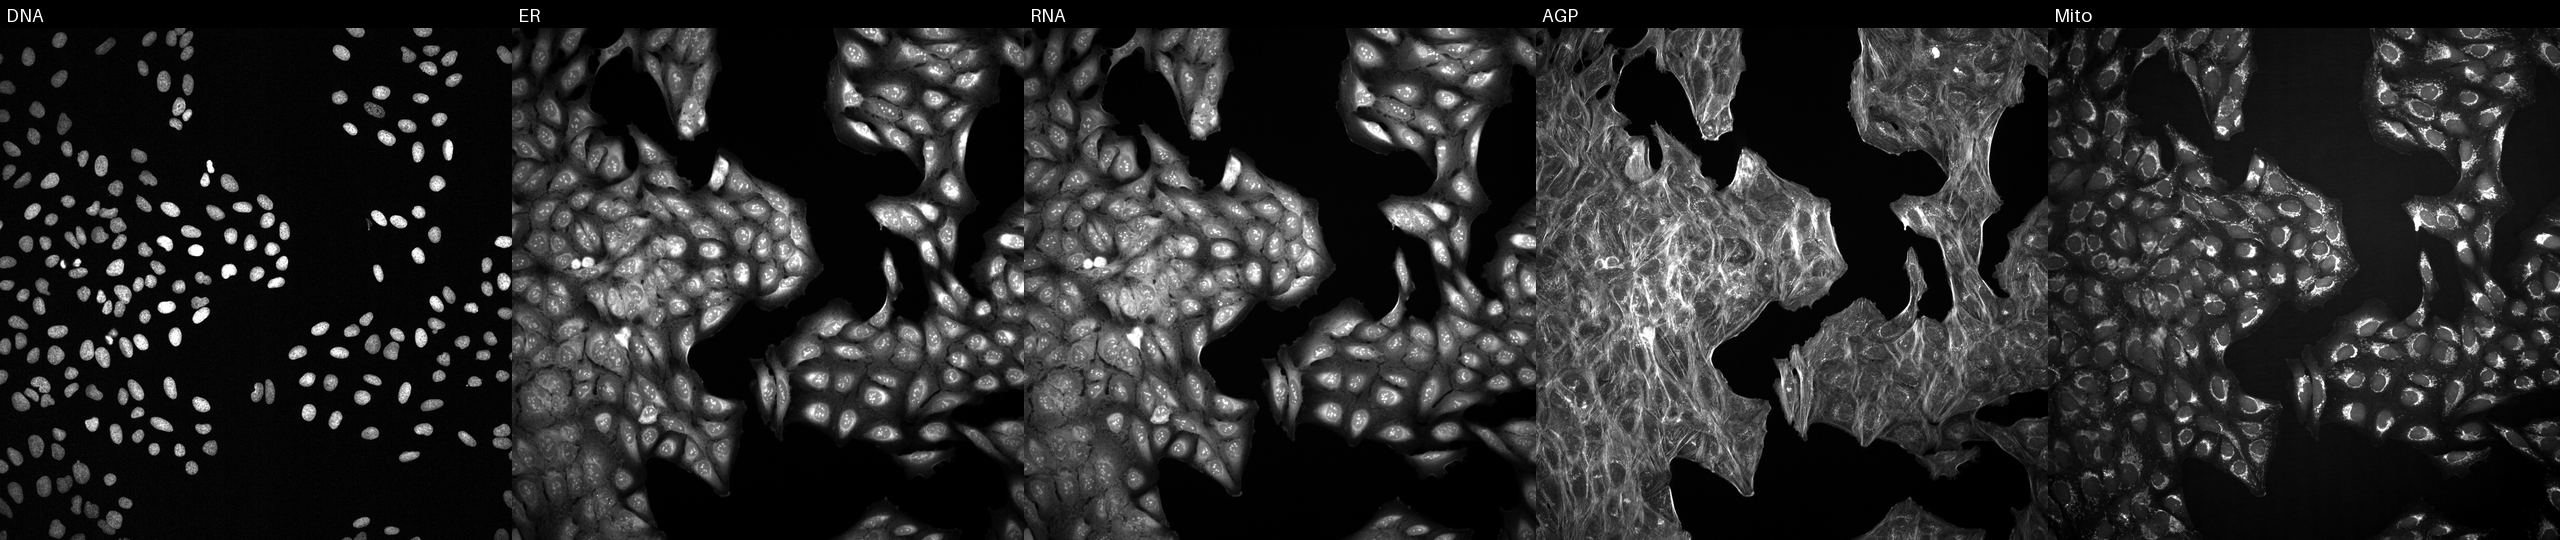
This image strip shows the five Cell Painting channels for a single field of U2OS cells with an unidentified perturbation (not annotated in JUMP metadata). Channels (left→right): DNA (nuclei); ER (endoplasmic reticulum); RNA (nucleoli and cytoplasmic RNA); AGP (actin cytoskeleton, Golgi, and plasma membrane); Mito (mitochondria).